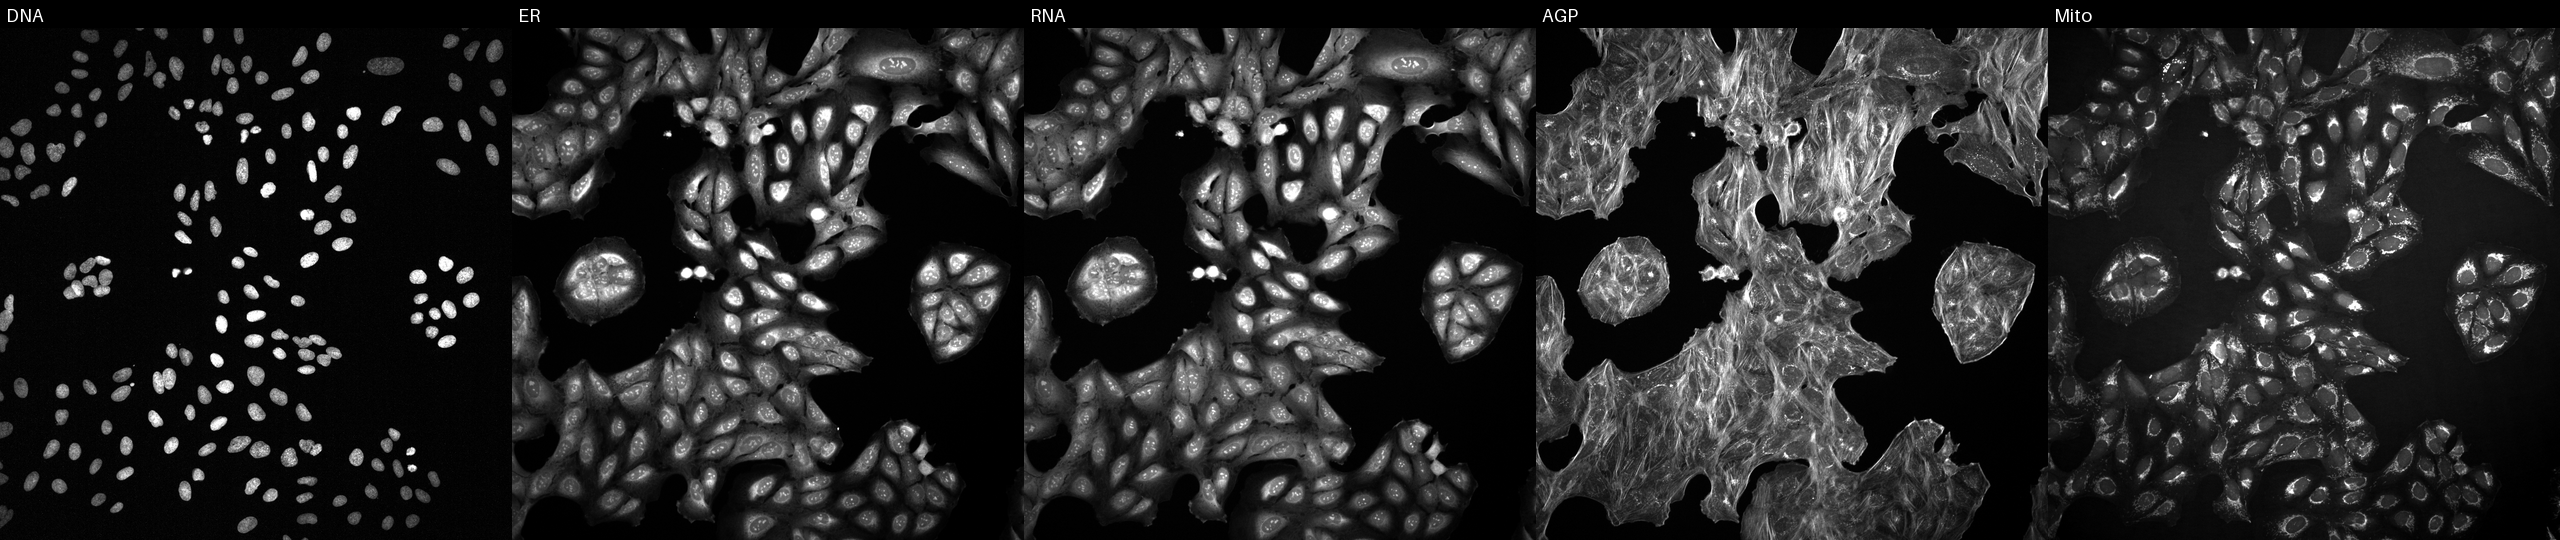
JUMP Cell Painting — COMPOUND plate. U2OS cells exposed to the positive-control compound quinidine (JUMP id JCP2022_050797). The five panels, left to right, show Hoechst 33342, concanavalin A, SYTO 14, phalloidin and WGA, MitoTracker.